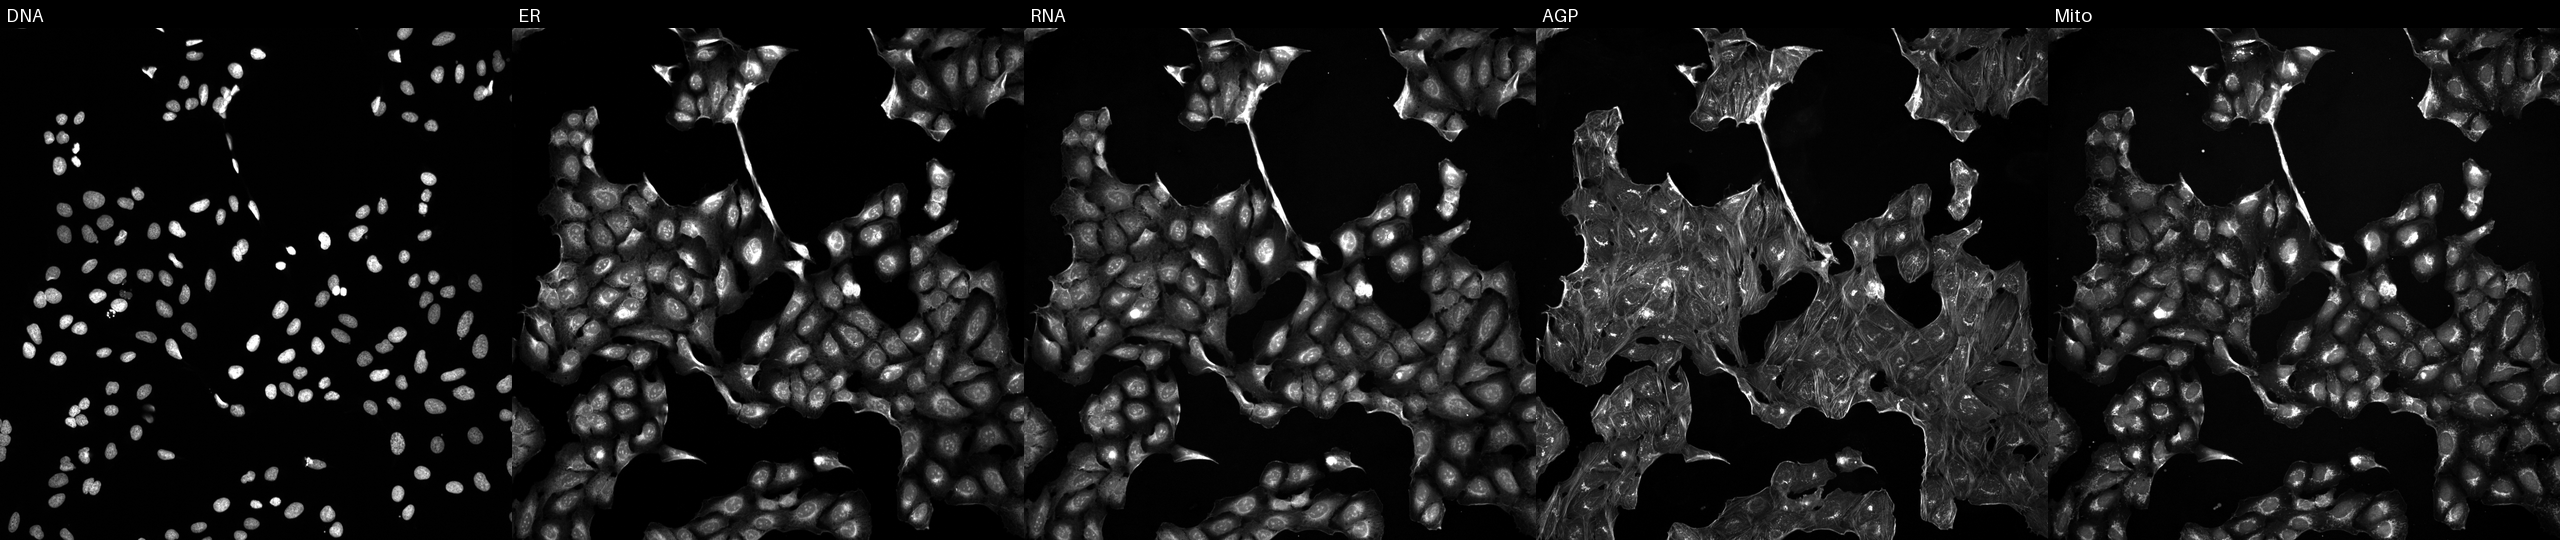
The five panels, left to right, show DNA, ER, RNA, AGP, and Mito. U2OS osteosarcoma cells exposed to the positive-control compound TC-S-7004 (JUMP id JCP2022_012818). Cell Painting assay, JUMP-CP dataset.